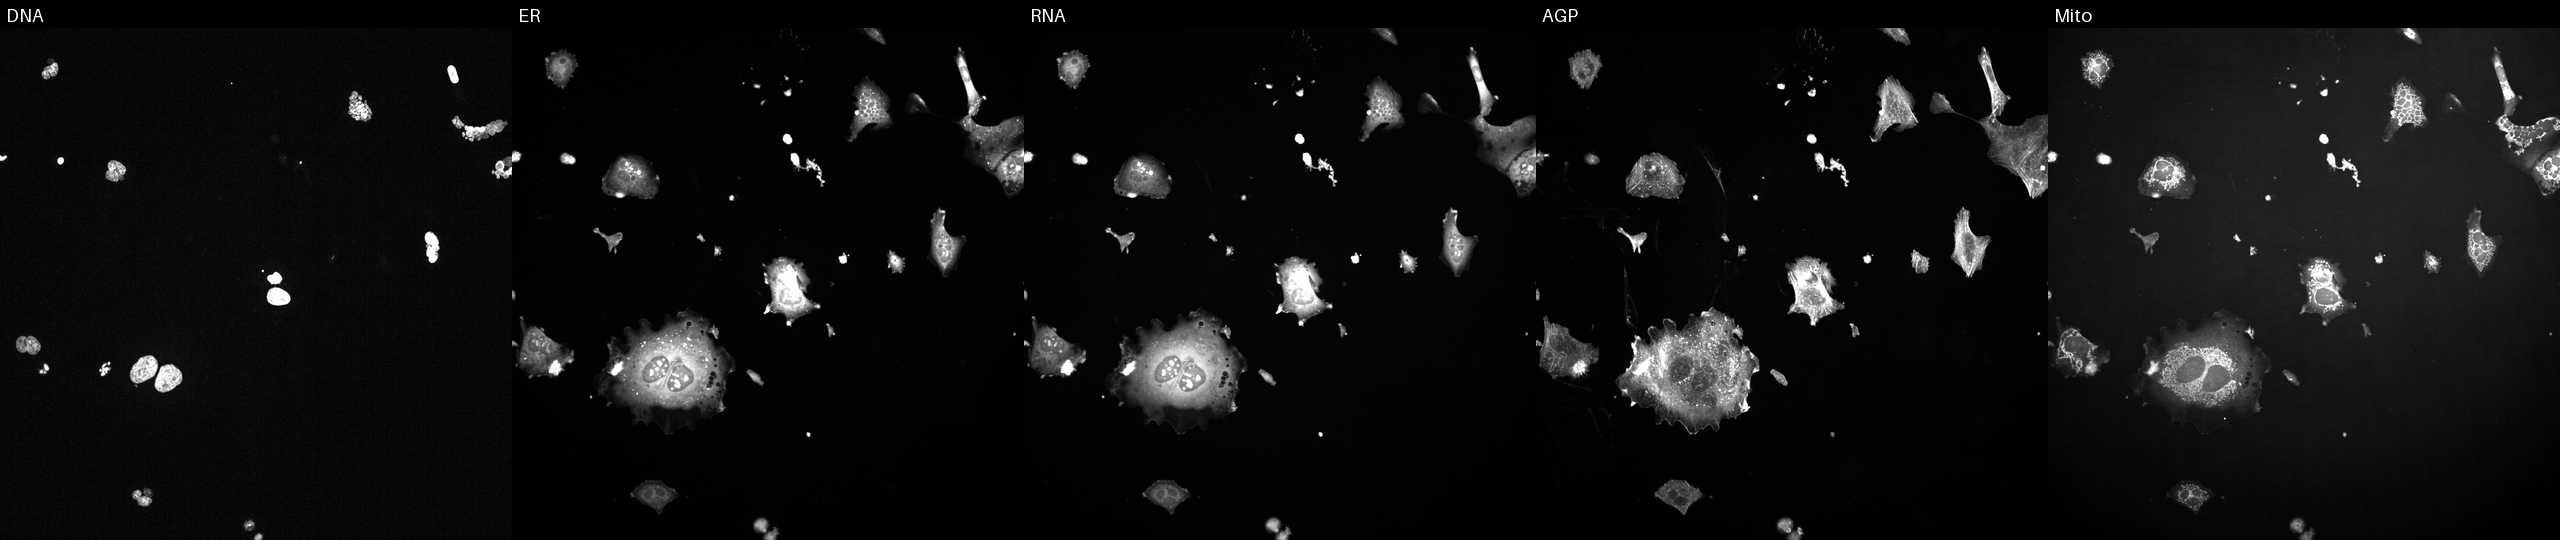
JUMP Cell Painting — TARGET2 plate. U2OS cells exposed to a small-molecule compound (InChIKey MTJHLONVHHPNSI-UHFFFAOYSA-N). The five panels, left to right, show DNA (nuclei); ER (endoplasmic reticulum); RNA (nucleoli and cytoplasmic RNA); AGP (actin cytoskeleton, Golgi, and plasma membrane); Mito (mitochondria). Source 2, plate 1053597936, well M15.